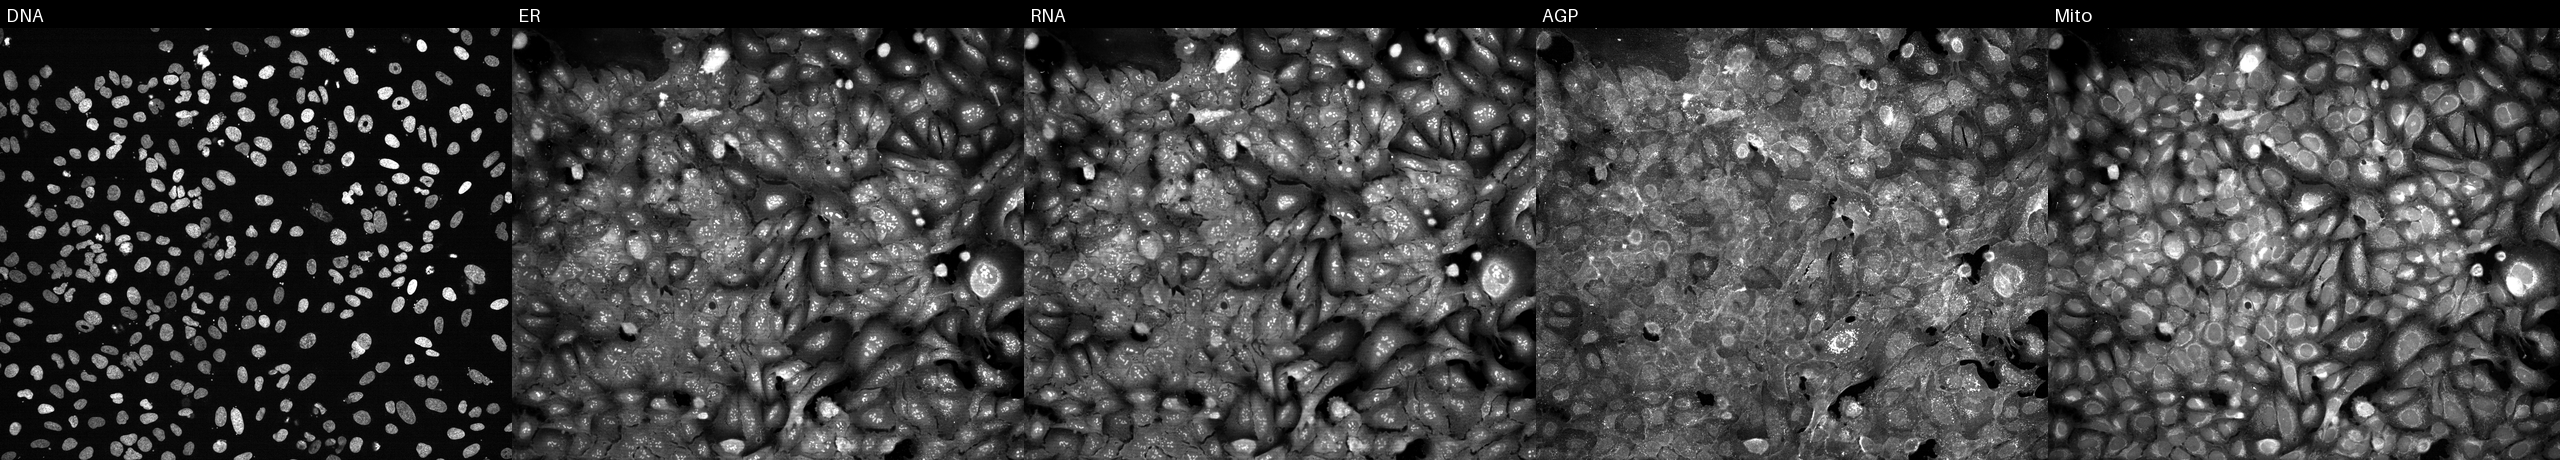
This image strip shows the five Cell Painting channels for a single field of U2OS cells CRISPR-edited to disrupt RAD54L. Channels (left→right): DNA (nuclei); ER (endoplasmic reticulum); RNA (nucleoli and cytoplasmic RNA); AGP (actin cytoskeleton, Golgi, and plasma membrane); Mito (mitochondria).